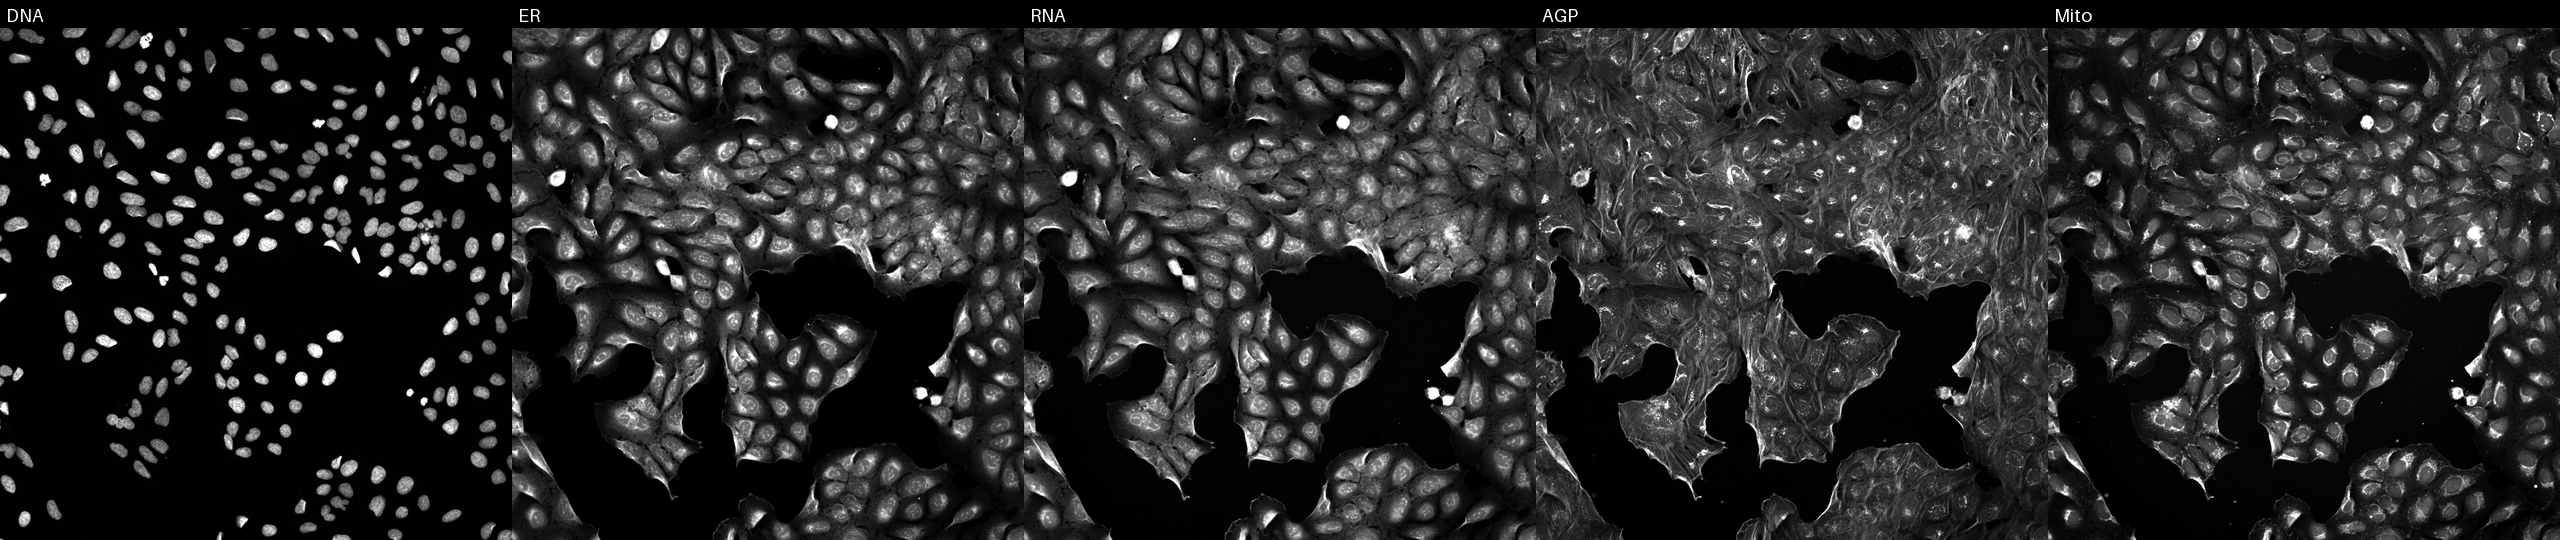
This image strip shows the five Cell Painting channels for a single field of U2OS cells perturbed with a small-molecule compound (InChIKey ZRALSGWEFCBTJO-UHFFFAOYSA-N). Panels show, left to right, DNA (nuclei); ER (endoplasmic reticulum); RNA (nucleoli and cytoplasmic RNA); AGP (actin cytoskeleton, Golgi, and plasma membrane); Mito (mitochondria).